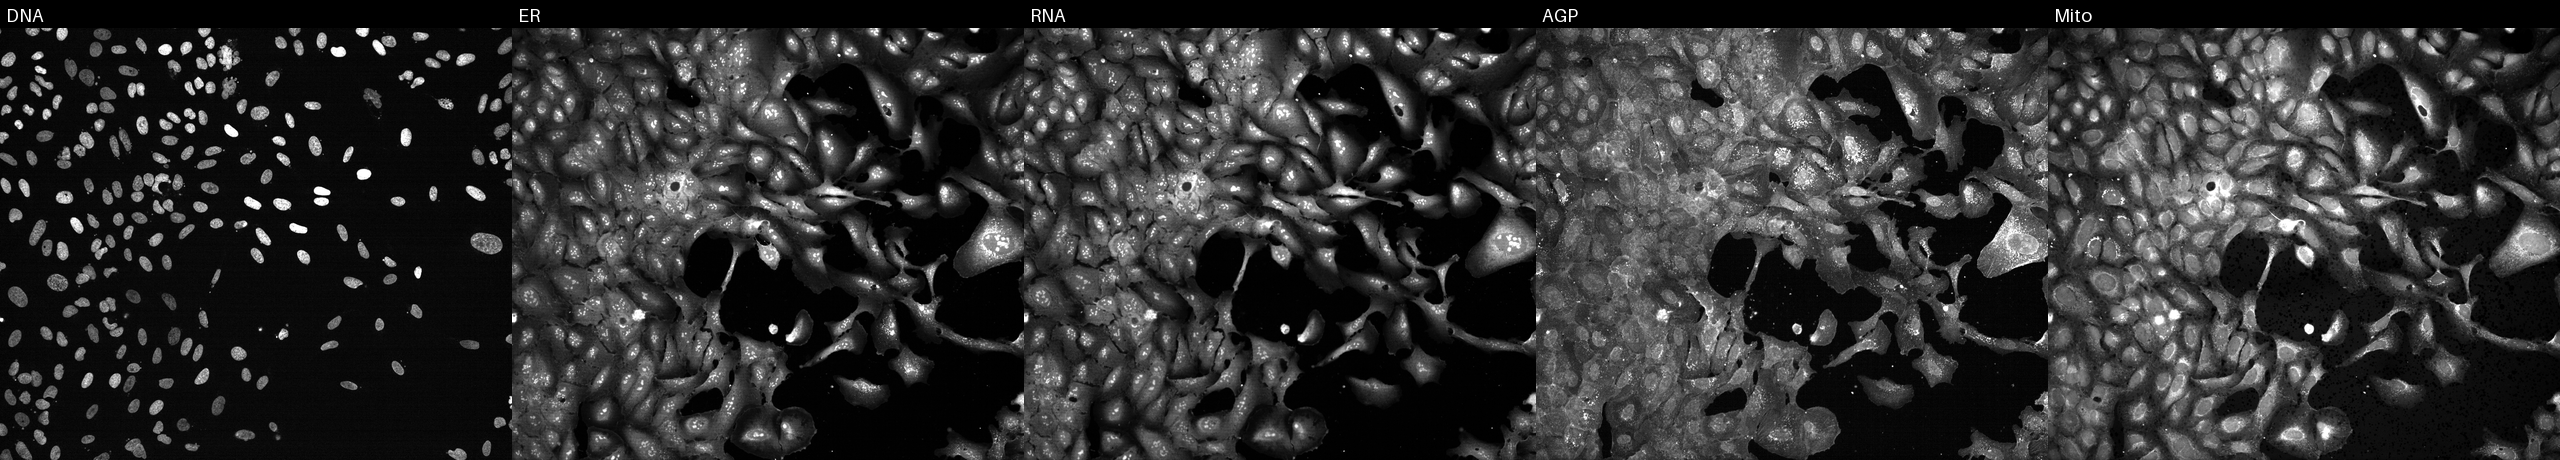
U2OS cells, Cell Painting assay, with FGF1 knocked out by CRISPR. The five panels, left to right, show Hoechst 33342, concanavalin A, SYTO 14, phalloidin and WGA, MitoTracker. Each panel is percentile-stretched 16-bit fluorescence. Source 13, plate CP-CC9-R1-01, well D04.